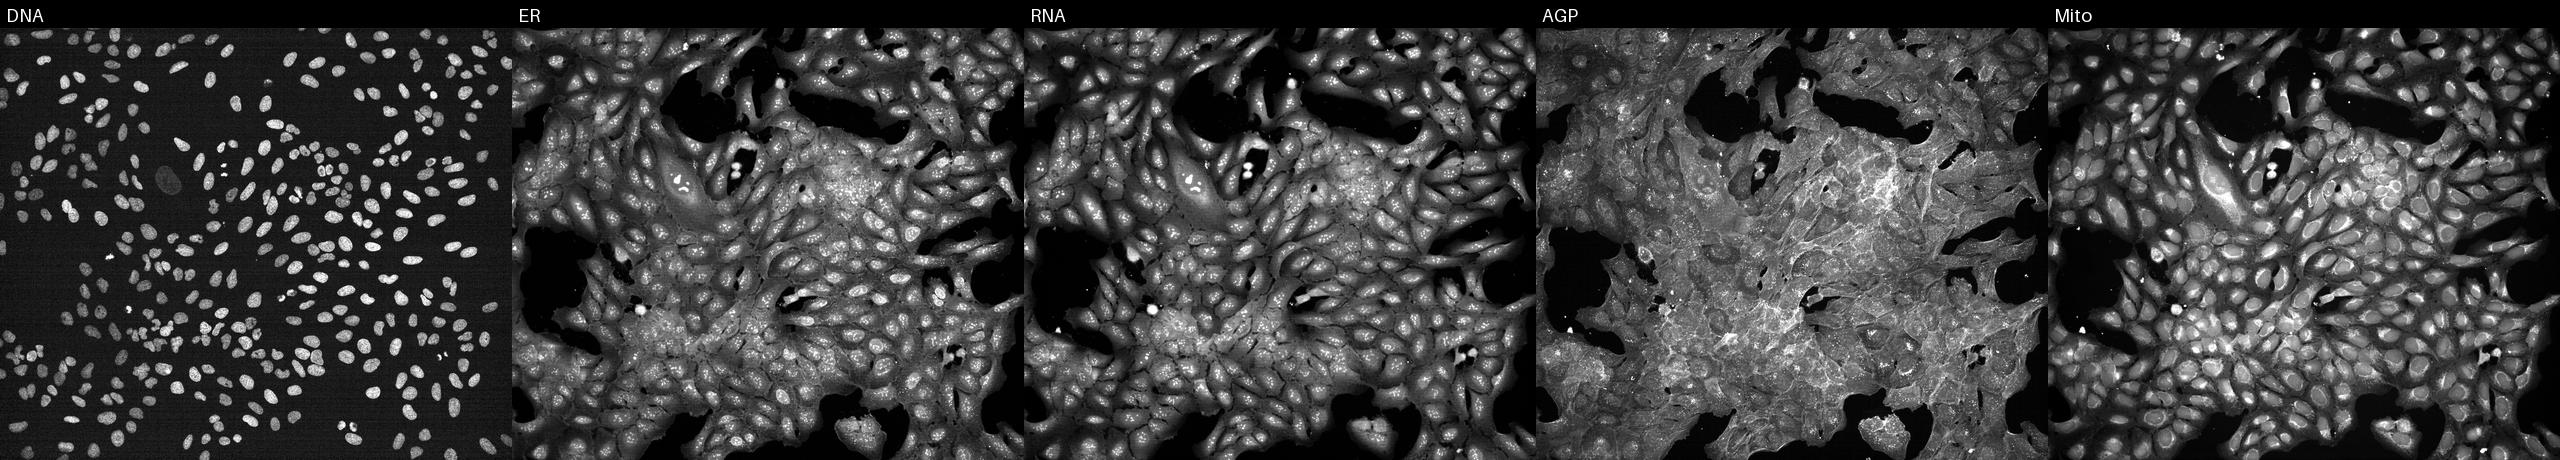
Panels show, left to right, Hoechst 33342, concanavalin A, SYTO 14, phalloidin and WGA, MitoTracker. U2OS osteosarcoma cells treated with a small-molecule compound (InChIKey XXRCUYVCPSWGCC-UHFFFAOYSA-N) (JUMP id JCP2022_106722). Cell Painting assay, JUMP-CP dataset. Source 7, plate CP1-SC1-25, well E11.